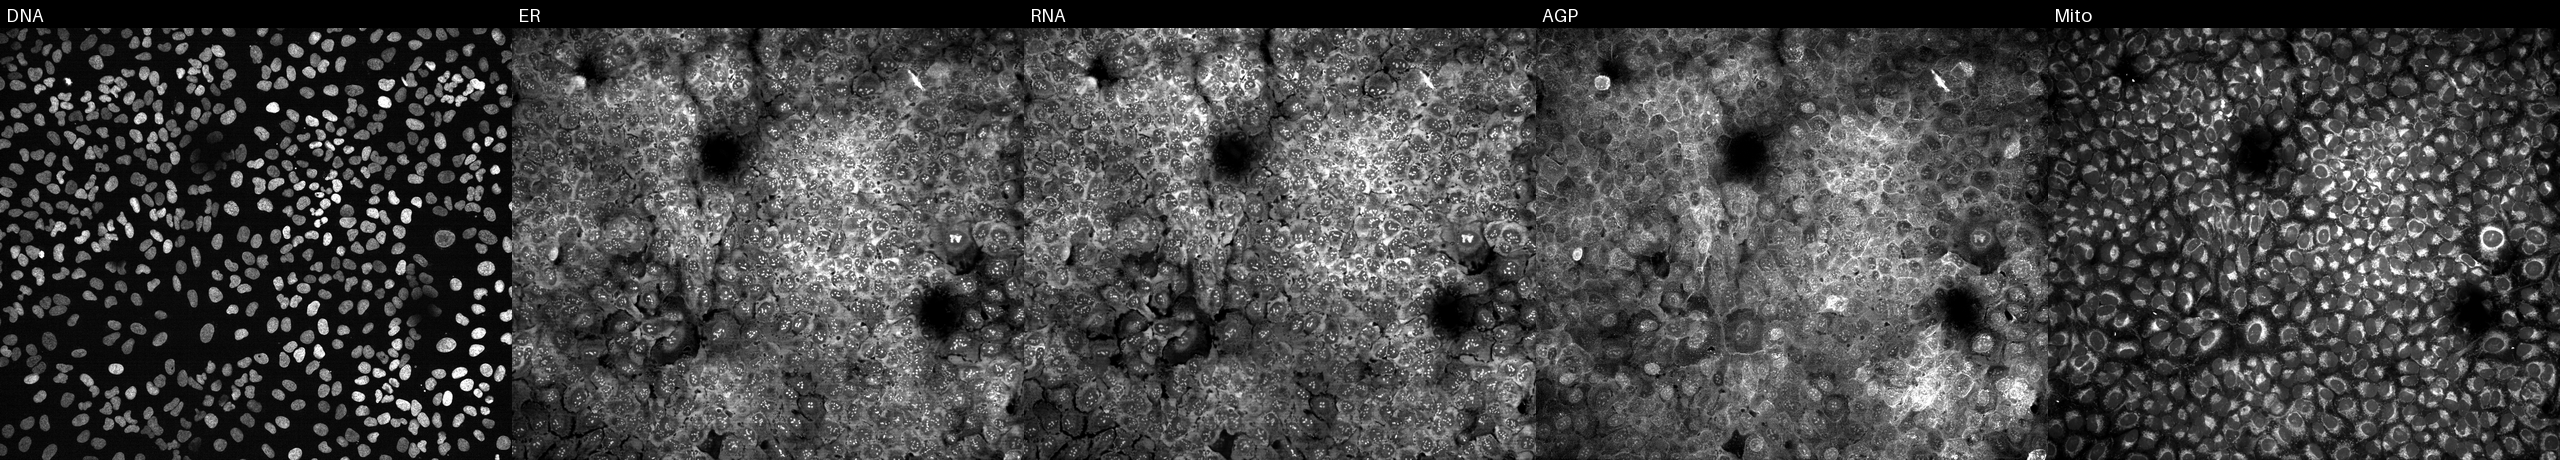
Panels show, left to right, Hoechst 33342, concanavalin A, SYTO 14, phalloidin and WGA, MitoTracker. U2OS osteosarcoma cells with no CRISPR guide (negative control). Cell Painting assay, JUMP-CP dataset.